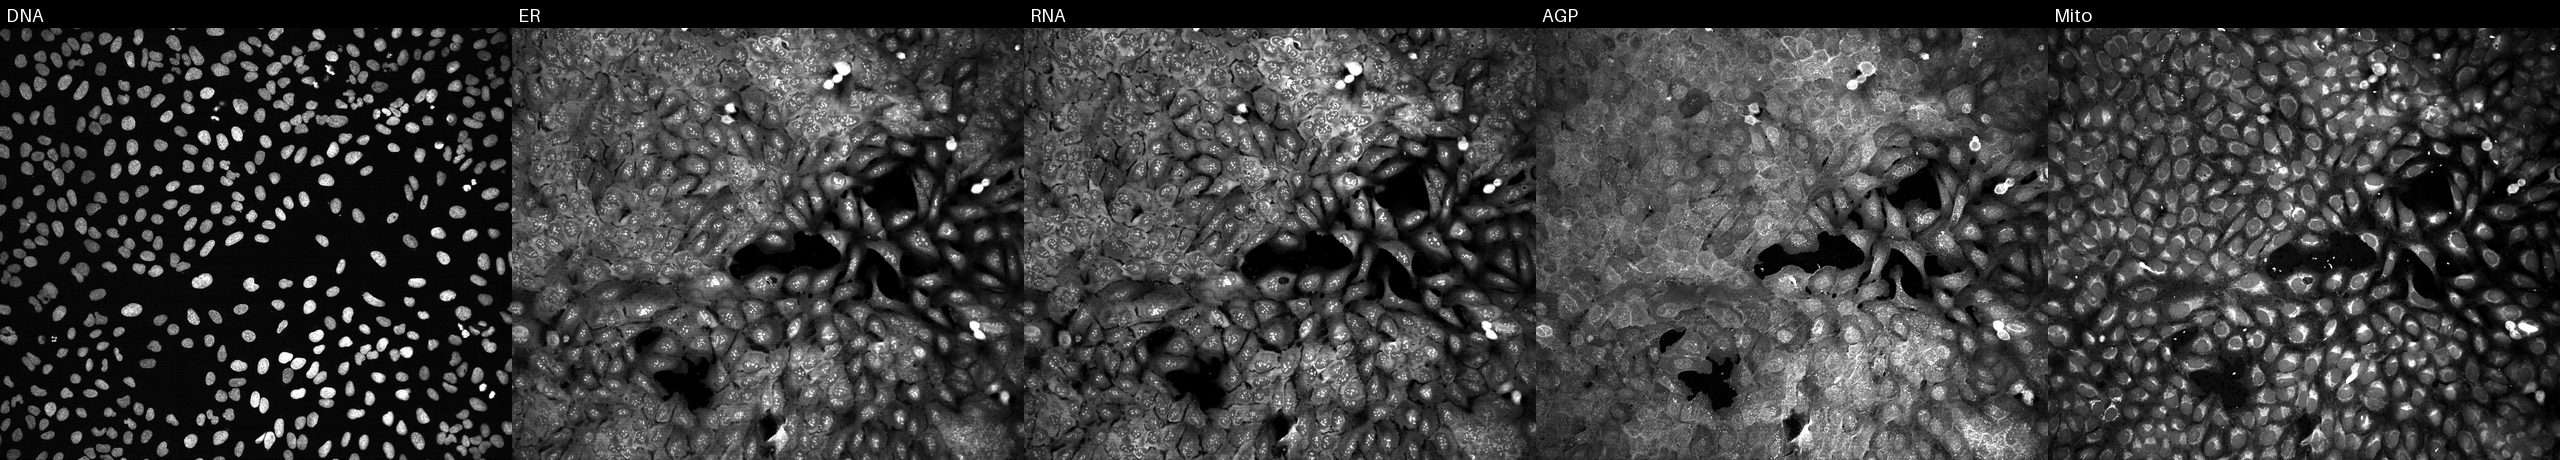
High-content fluorescence microscopy (Cell Painting). Cell line: U2OS. Perturbation: treated with DMSO vehicle only (negative control). Channels (left→right): Hoechst 33342, concanavalin A, SYTO 14, phalloidin and WGA, MitoTracker.